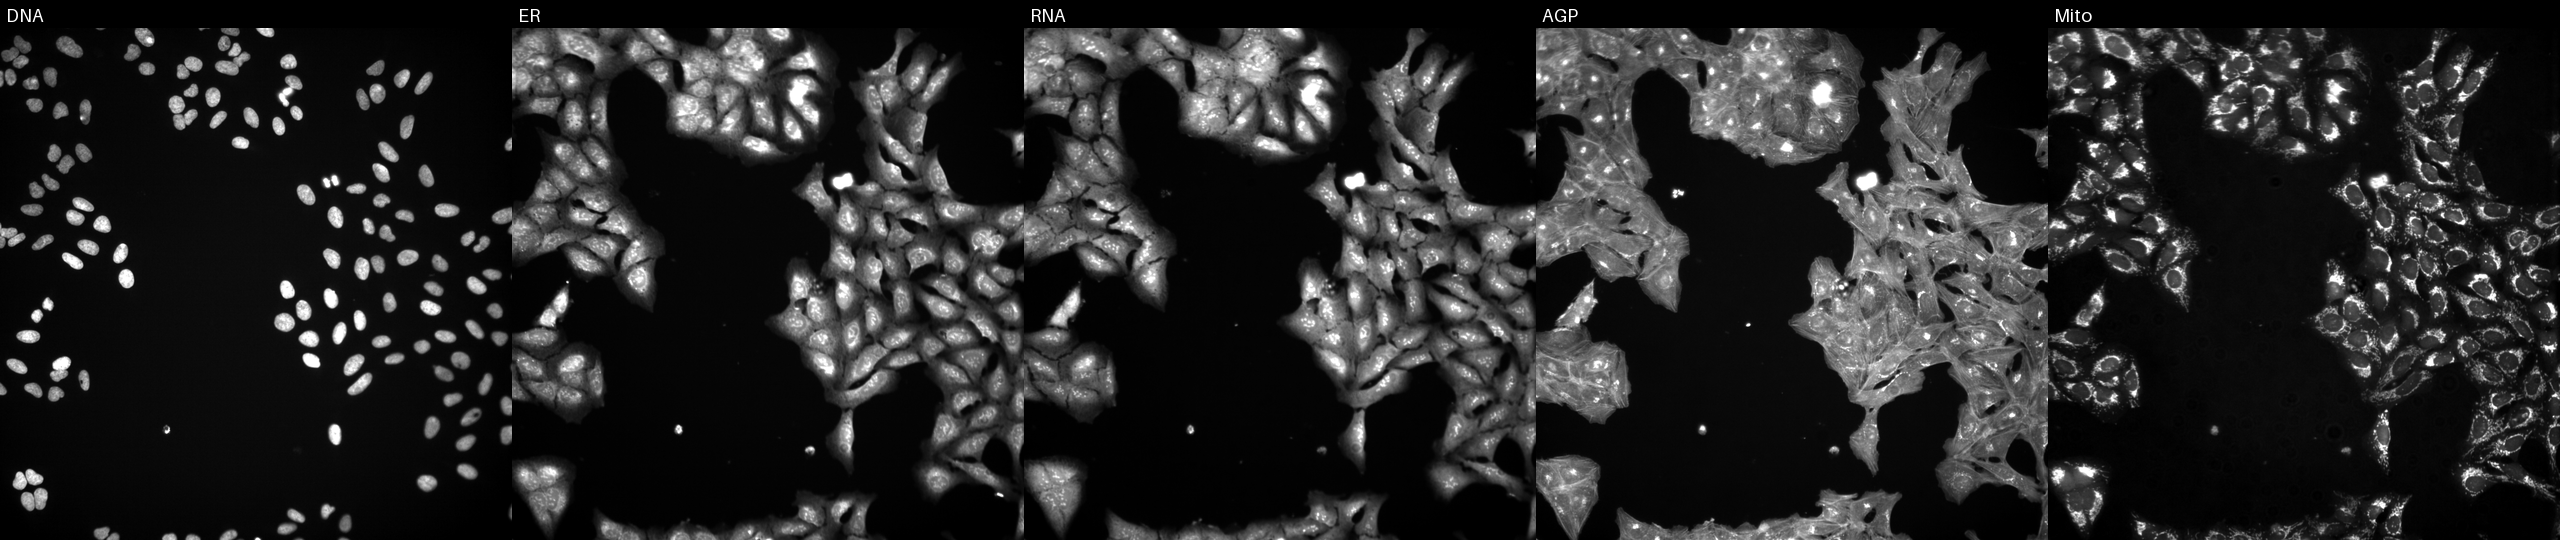
Five-channel Cell Painting image of U2OS cells exposed to a small-molecule compound. The five panels, left to right, show DNA (nuclei); ER (endoplasmic reticulum); RNA (nucleoli and cytoplasmic RNA); AGP (actin cytoskeleton, Golgi, and plasma membrane); Mito (mitochondria).